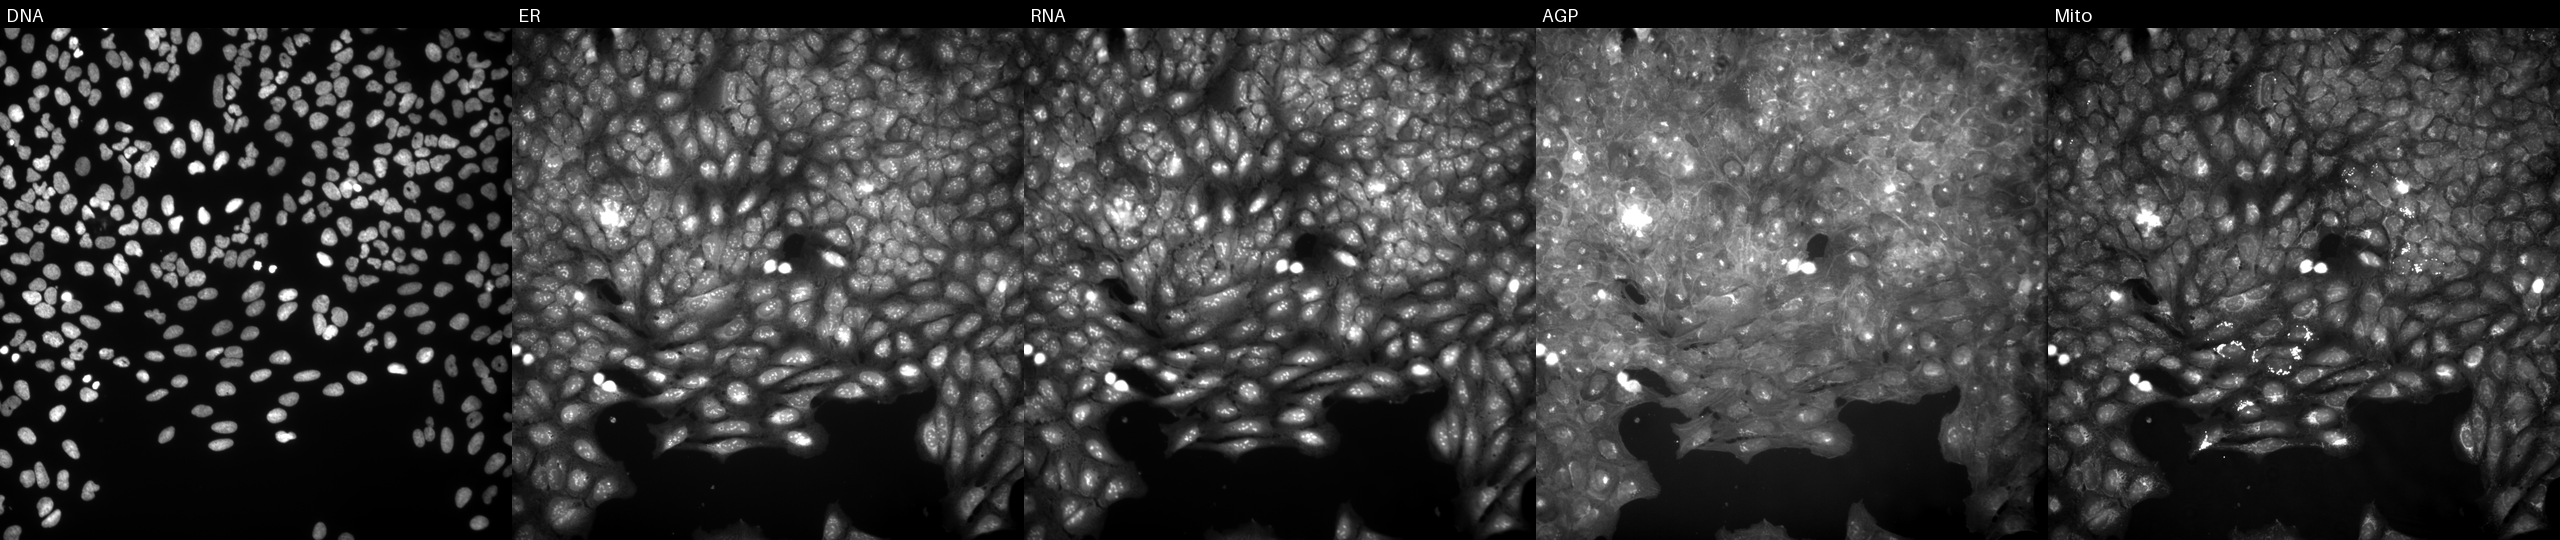
Channels (left→right): Hoechst 33342, concanavalin A, SYTO 14, phalloidin and WGA, MitoTracker. U2OS osteosarcoma cells exposed to a small-molecule compound (JUMP id JCP2022_078201). Cell Painting assay, JUMP-CP dataset. Source 9, plate GR00003382, well K34.